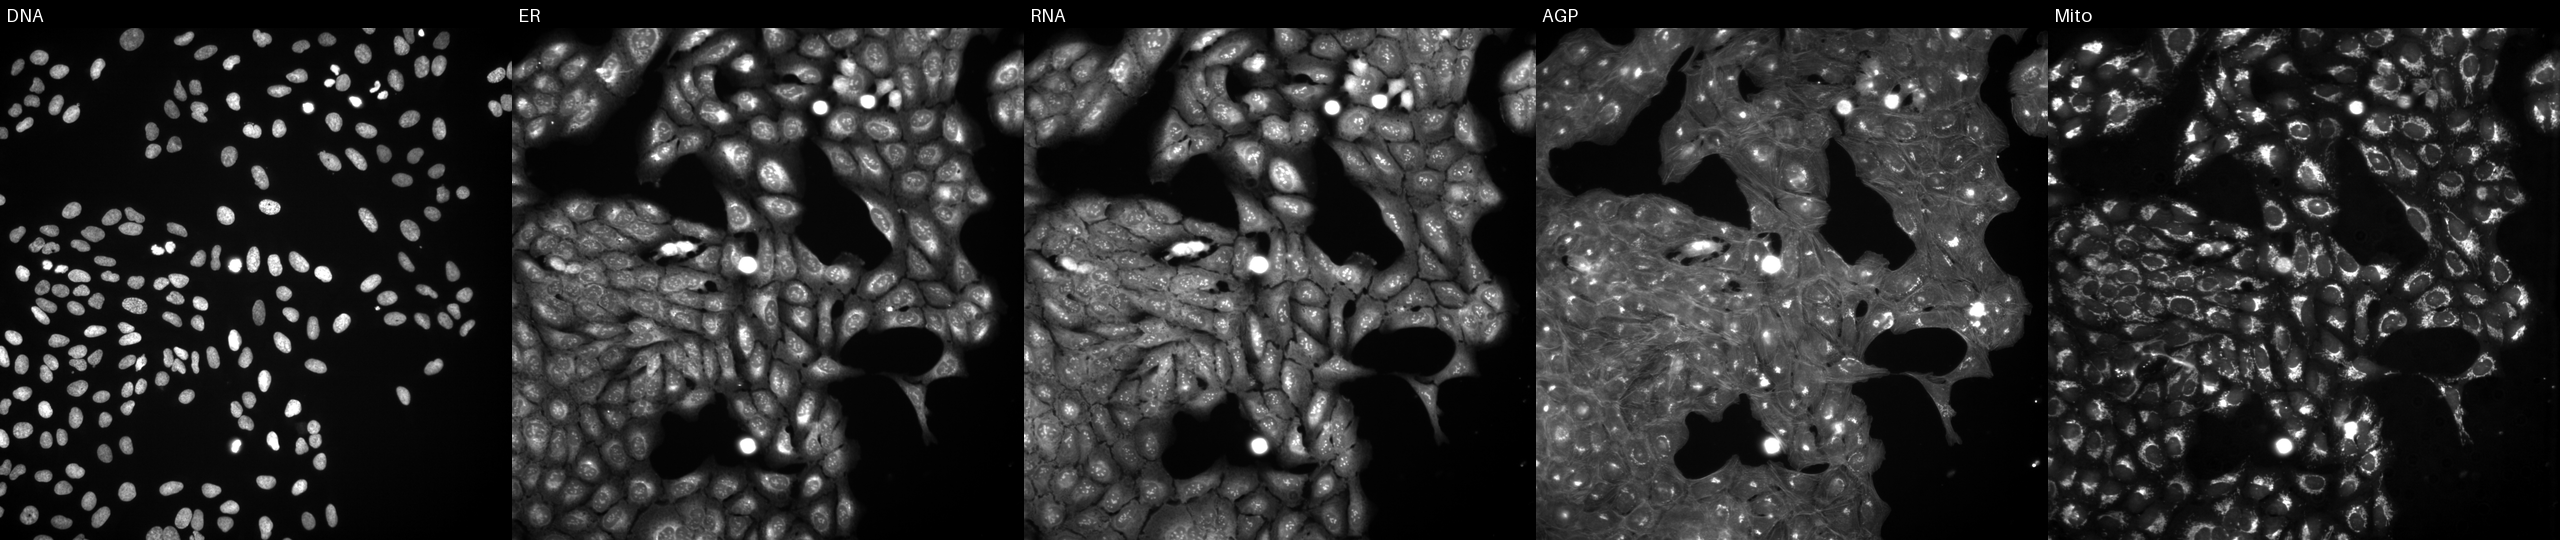
High-content fluorescence microscopy (Cell Painting). Cell line: U2OS. Perturbation: exposed to DMSO alone as a negative control (JUMP id JCP2022_033924). Panels show, left to right, DNA (nuclei); ER (endoplasmic reticulum); RNA (nucleoli and cytoplasmic RNA); AGP (actin cytoskeleton, Golgi, and plasma membrane); Mito (mitochondria). Source 3, plate JCPQC052, well H02.